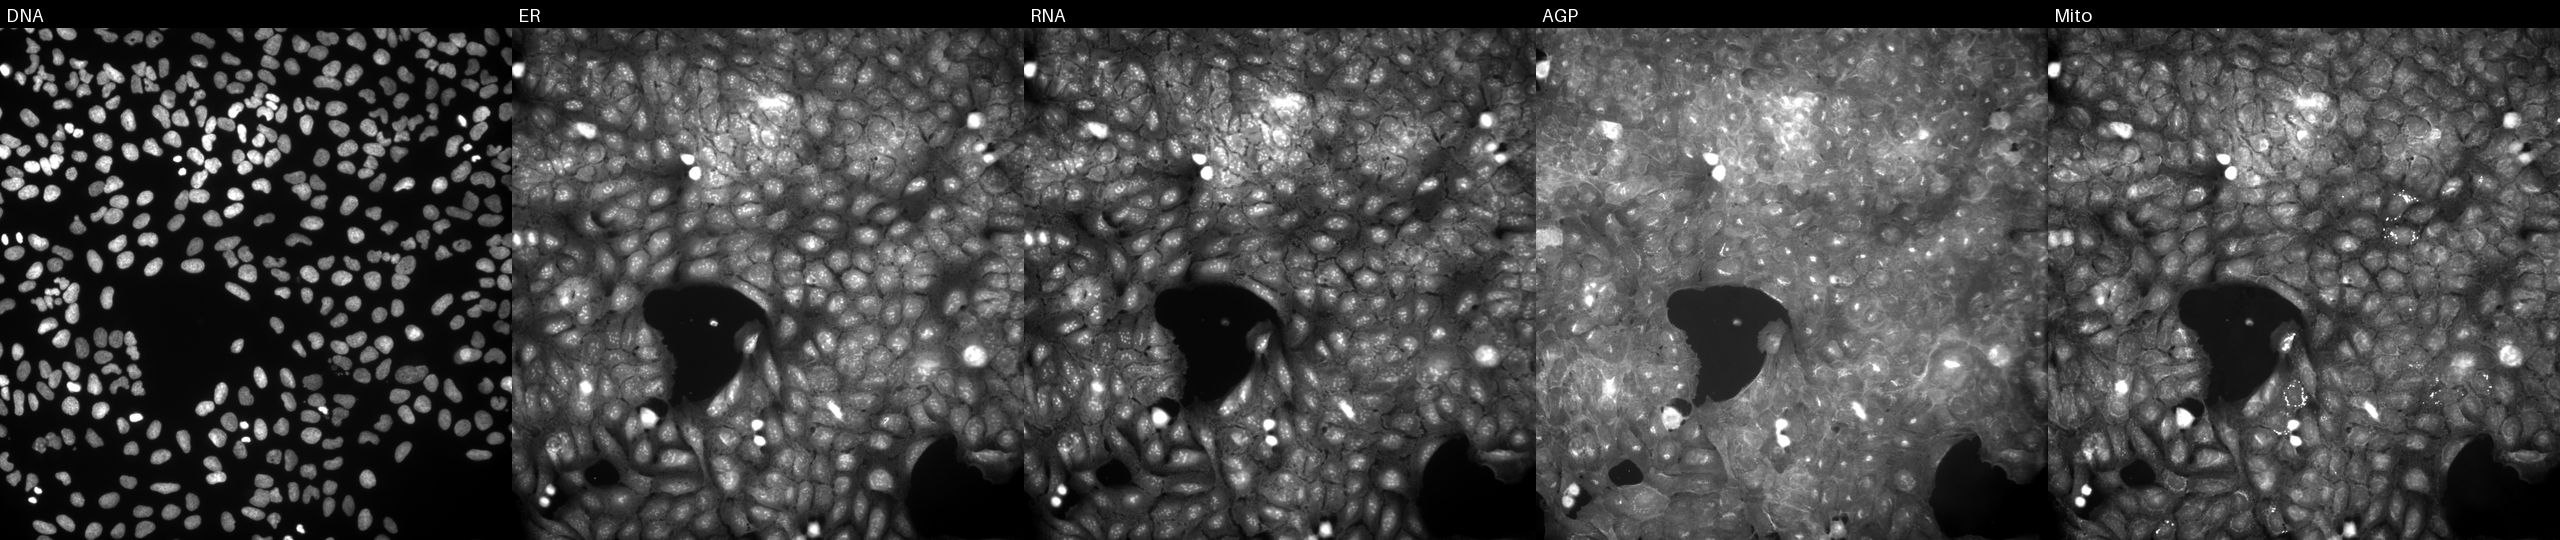
This image strip shows the five Cell Painting channels for a single field of U2OS cells perturbed with a small-molecule compound (InChIKey YEDBGJGVFOBORP-UHFFFAOYSA-N) (JUMP id JCP2022_107886). From left to right: DNA, ER, RNA, AGP, and Mito. Source 9, plate GR00003382, well K36.